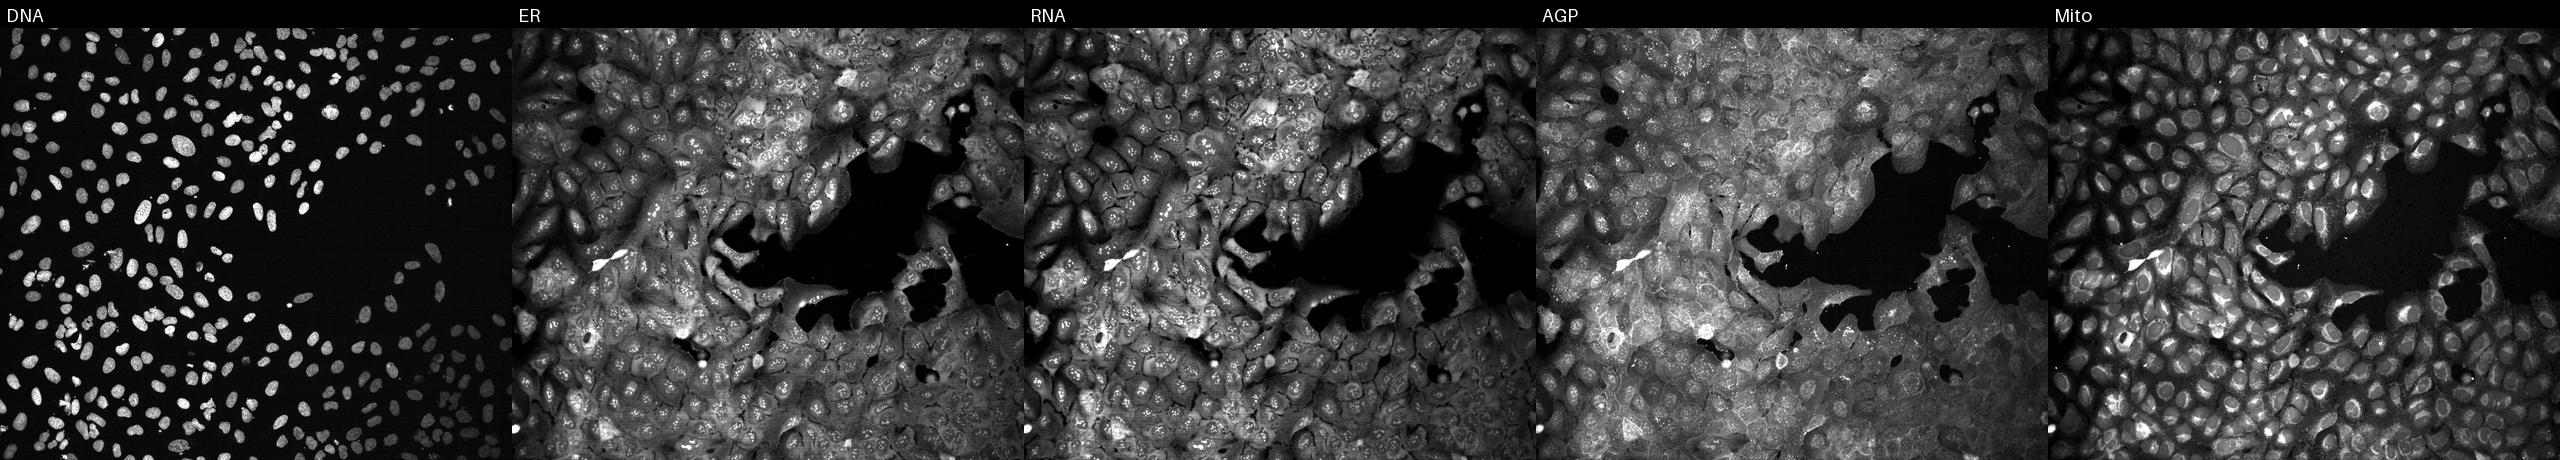
U2OS cells, Cell Painting assay, following CRISPR knockout of ACOXL (JUMP id JCP2022_800128). The five panels, left to right, show DNA (nuclei); ER (endoplasmic reticulum); RNA (nucleoli and cytoplasmic RNA); AGP (actin cytoskeleton, Golgi, and plasma membrane); Mito (mitochondria). Each panel is percentile-stretched 16-bit fluorescence. Source 13, plate CP-CC9-R5-01, well M21.